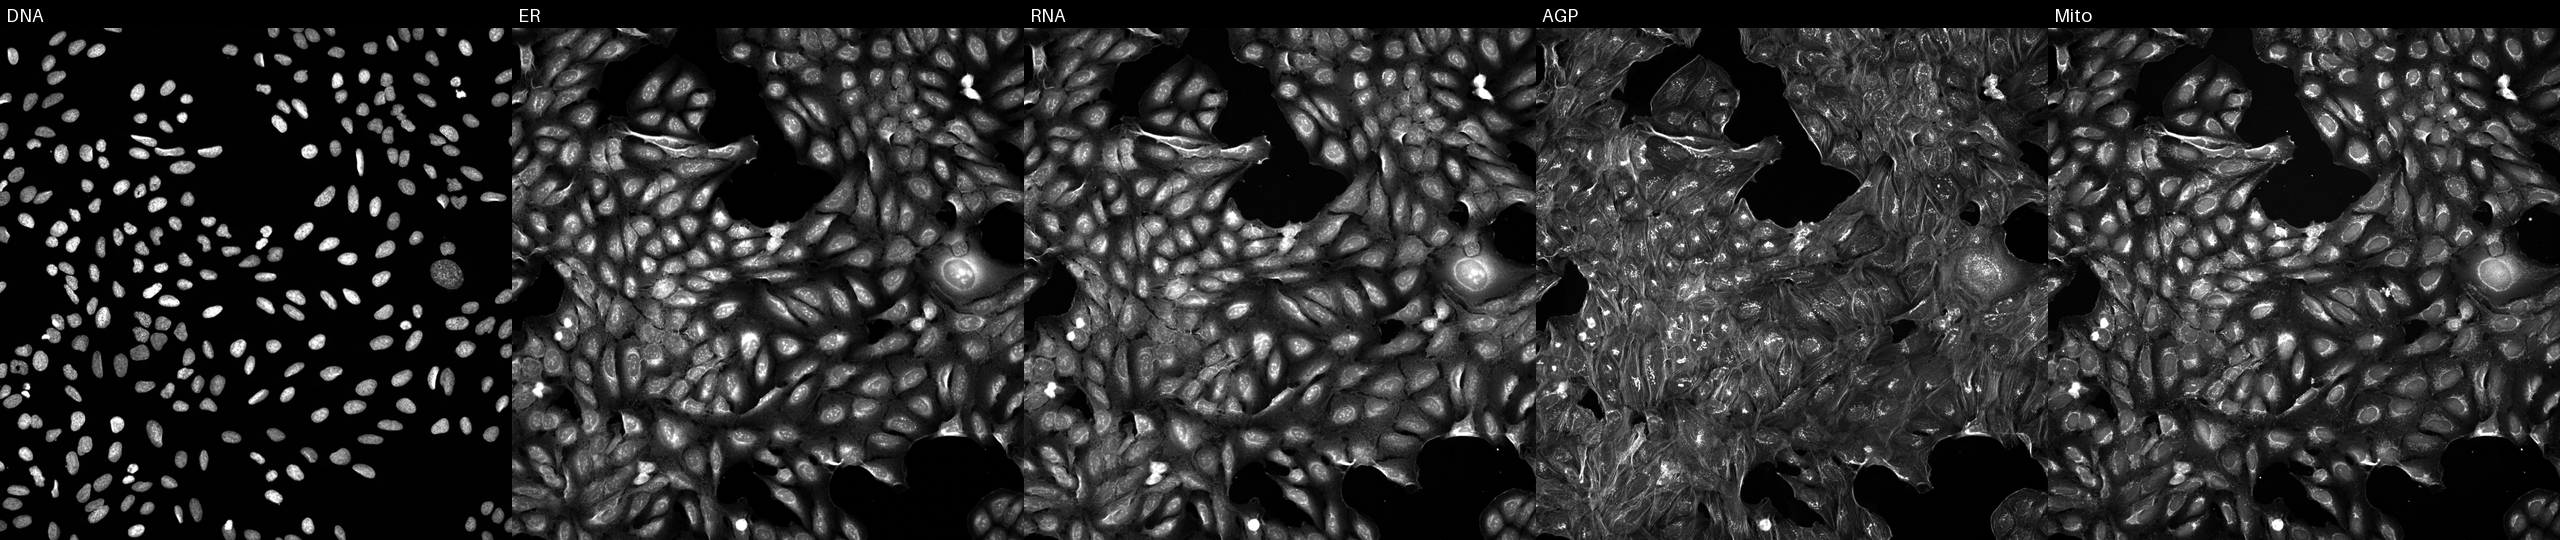
This image strip shows the five Cell Painting channels for a single field of U2OS cells exposed to a small-molecule compound (InChIKey QCWMBGAHQWBCAU-UHFFFAOYSA-N) (JUMP id JCP2022_072600). From left to right: Hoechst 33342, concanavalin A, SYTO 14, phalloidin and WGA, MitoTracker.